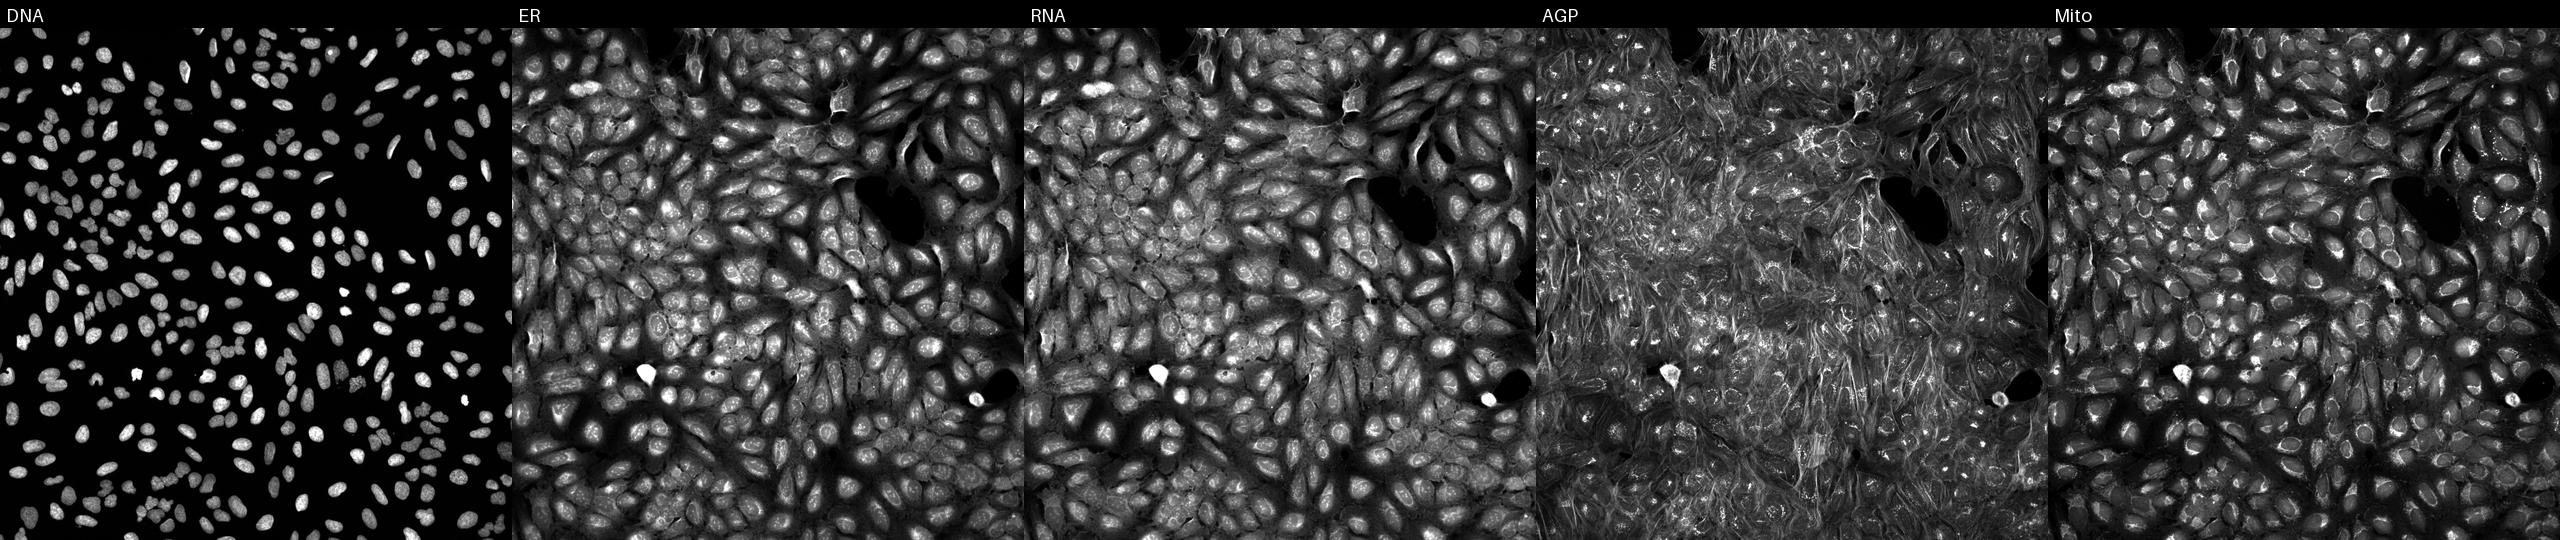
This image strip shows the five Cell Painting channels for a single field of U2OS cells treated with a small-molecule compound (InChIKey KZOSFZQJLFRENN-UHFFFAOYSA-N). Panels show, left to right, Hoechst 33342, concanavalin A, SYTO 14, phalloidin and WGA, MitoTracker.